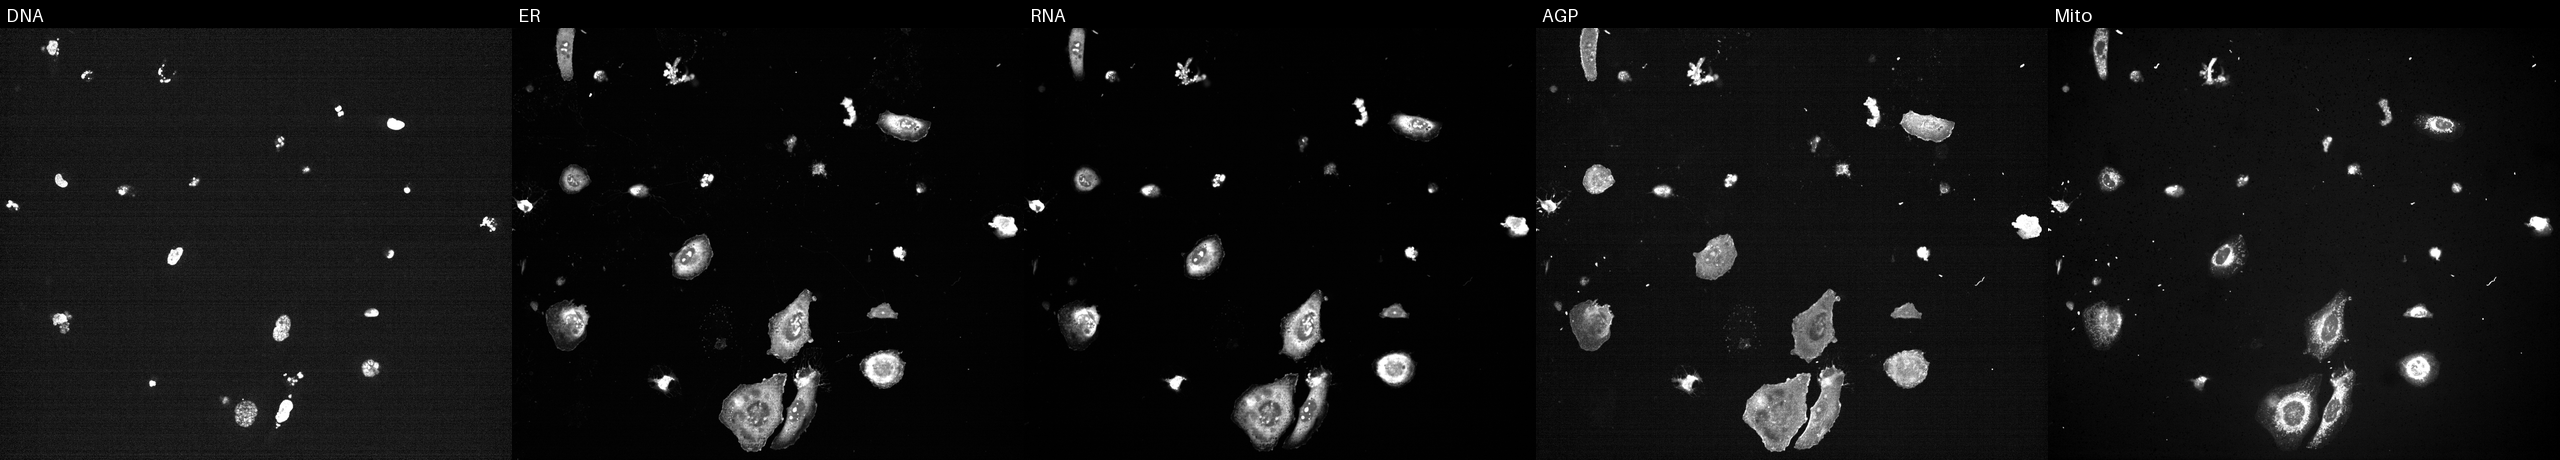
JUMP Cell Painting — CRISPR plate. U2OS cells with PLK1 knocked out by CRISPR (positive control) (JUMP id JCP2022_805264). Panels show, left to right, DNA, ER, RNA, AGP, and Mito.